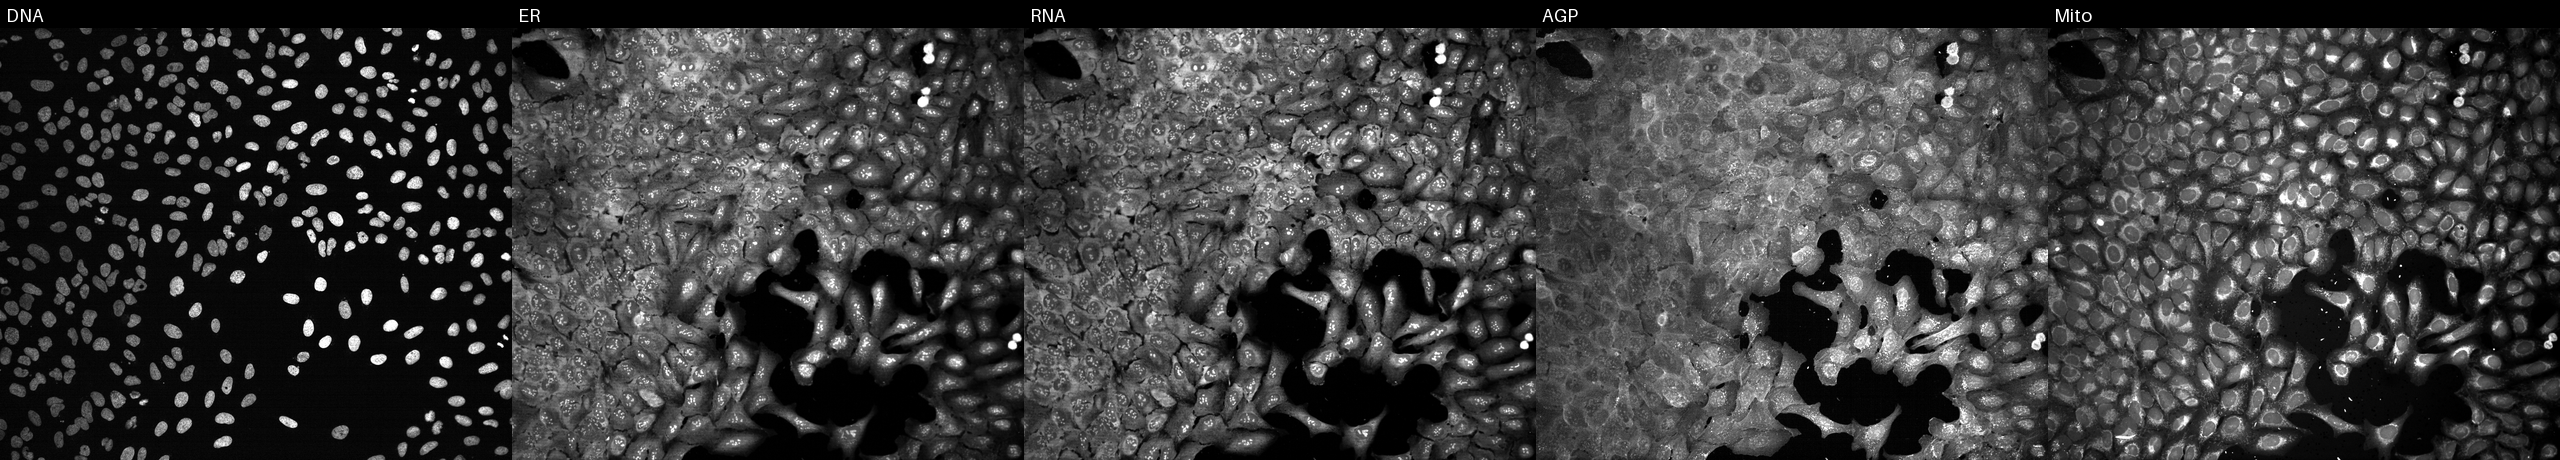
High-content fluorescence microscopy (Cell Painting). Cell line: U2OS. Perturbation: with IL22RA2 knocked out by CRISPR. Panels show, left to right, Hoechst 33342, concanavalin A, SYTO 14, phalloidin and WGA, MitoTracker.